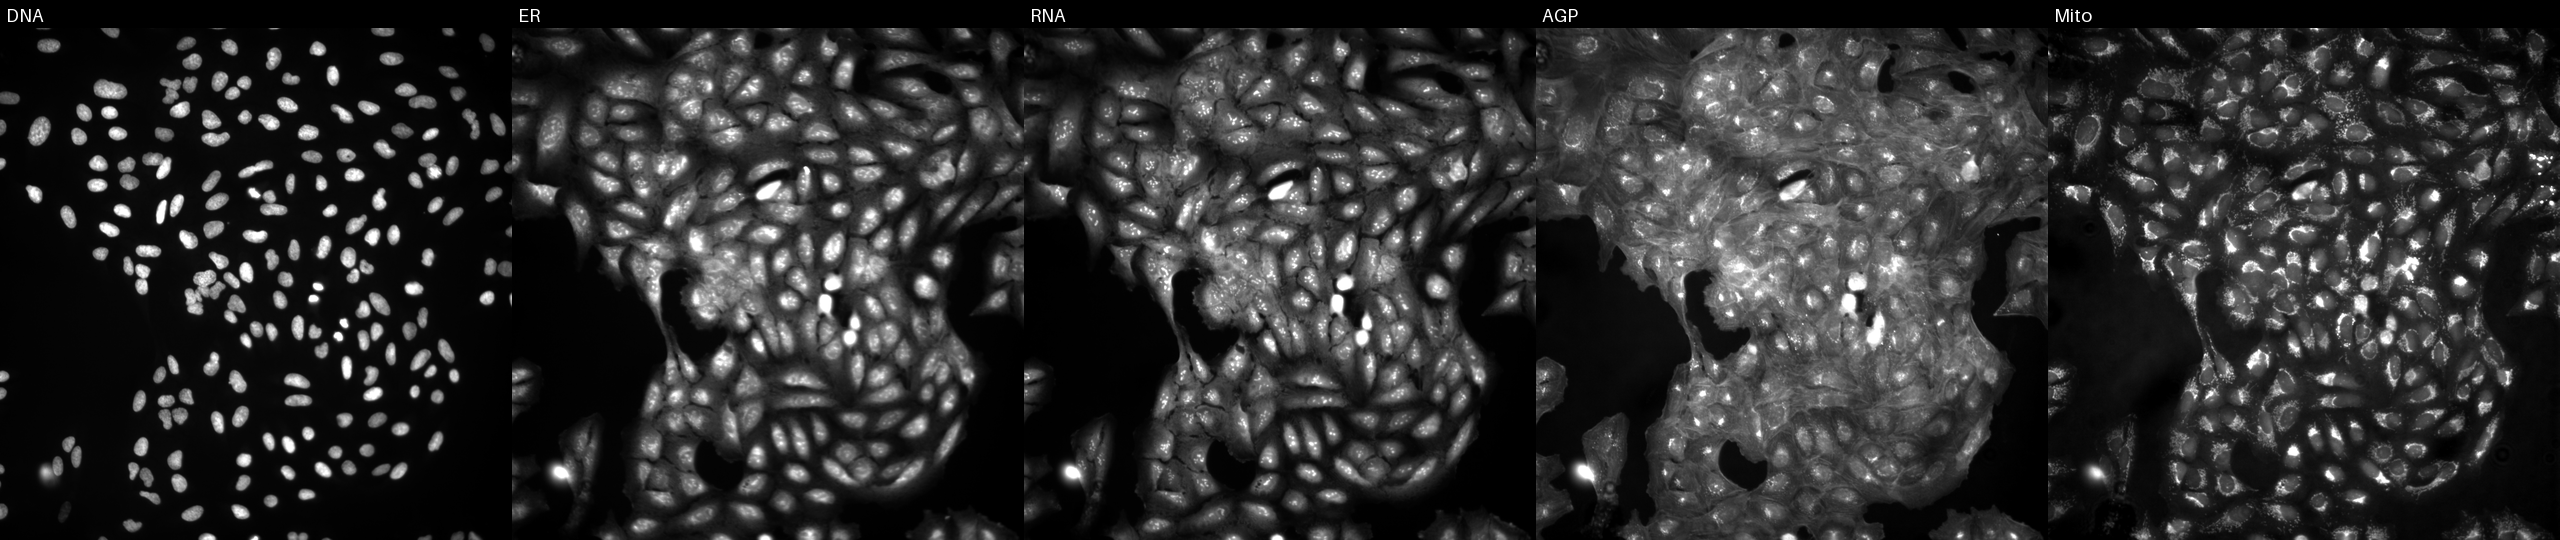
Five-channel Cell Painting image of U2OS cells untreated (empty-well control) (JUMP id JCP2022_999999). Channels (left→right): Hoechst 33342, concanavalin A, SYTO 14, phalloidin and WGA, MitoTracker. Source 4, plate BR00123946, well P16.